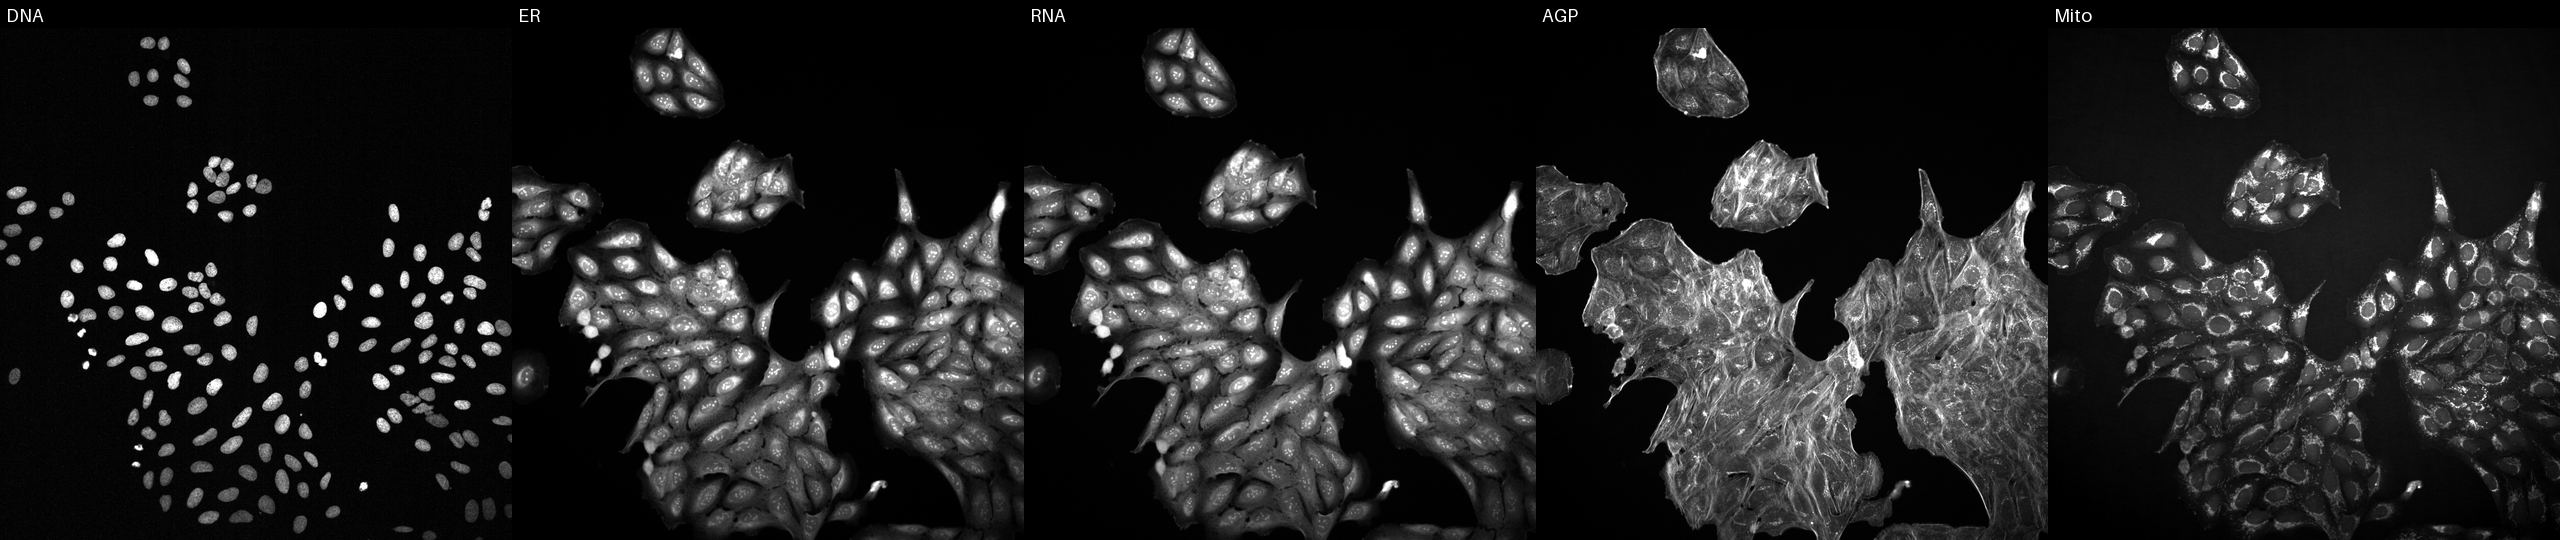
This image strip shows the five Cell Painting channels for a single field of U2OS cells exposed to DMSO alone as a negative control. Channels (left→right): Hoechst 33342, concanavalin A, SYTO 14, phalloidin and WGA, MitoTracker.